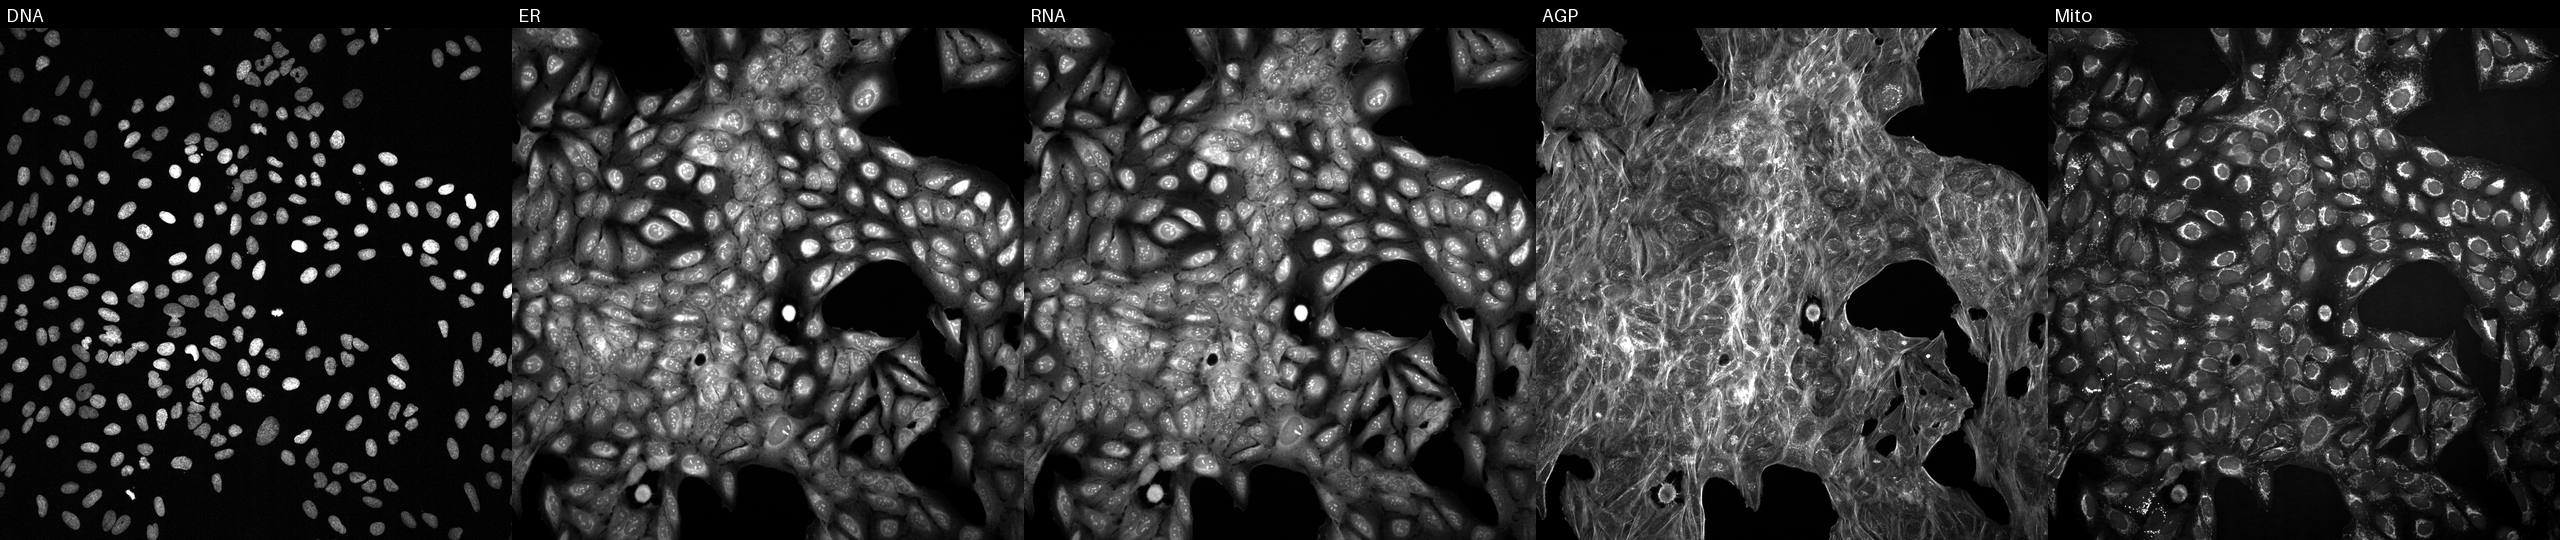
Five-channel Cell Painting image of U2OS cells perturbed with a small-molecule compound (InChIKey RVOLLAQWKVFTGE-UHFFFAOYSA-N) [SMILES: CN(C)C(=O)Oc1ccc[n+](C)c1] (JUMP id JCP2022_081019). Channels (left→right): Hoechst 33342, concanavalin A, SYTO 14, phalloidin and WGA, MitoTracker. Source 2, plate 1053601756, well I10.